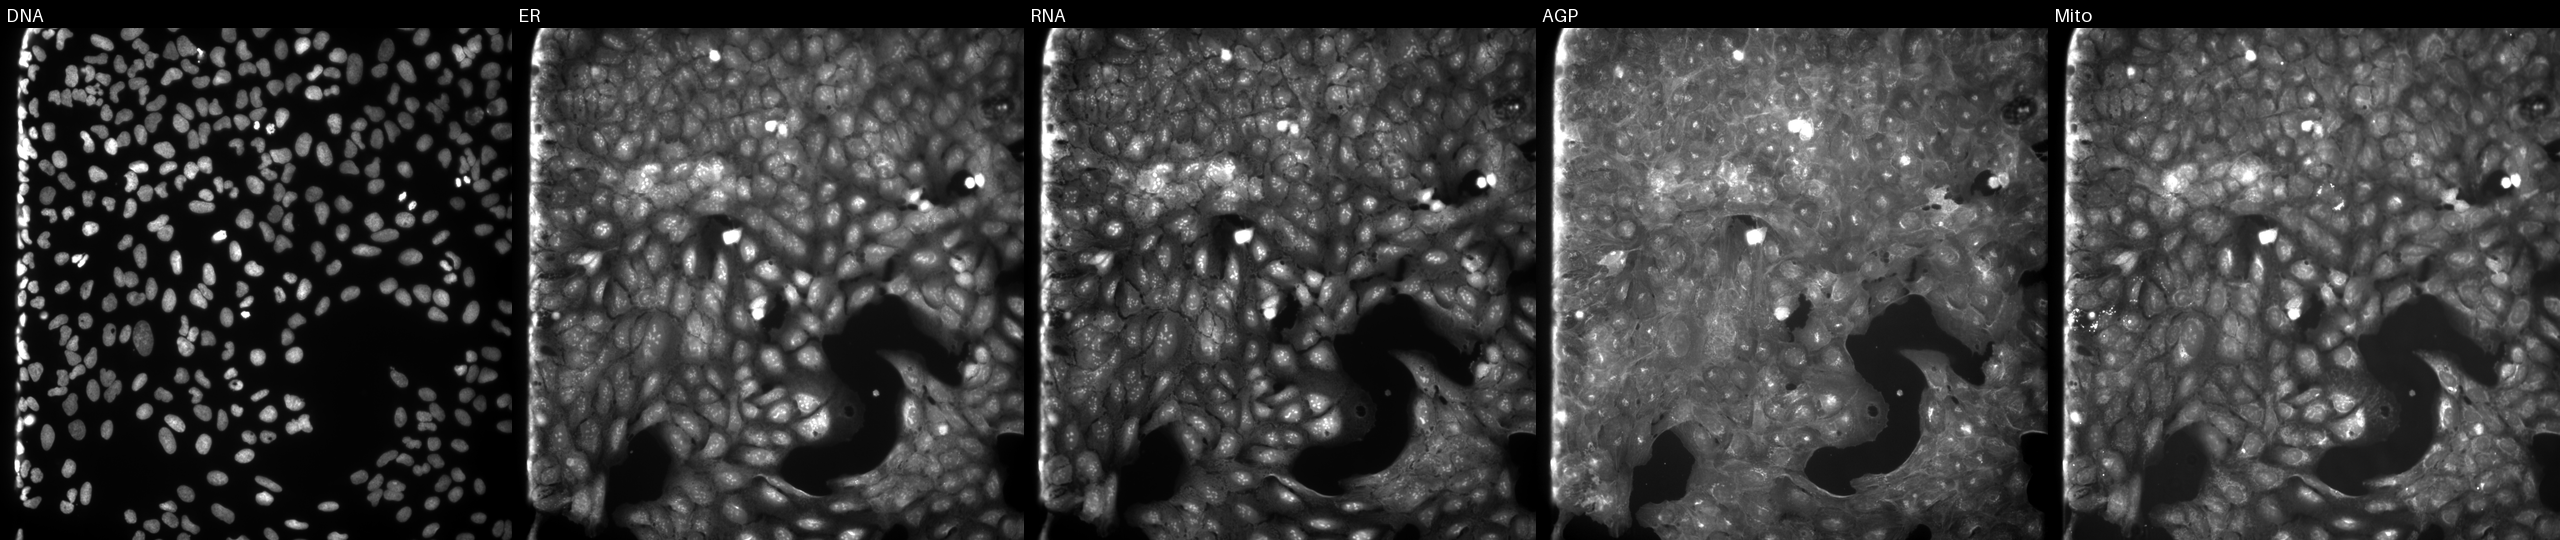
JUMP Cell Painting — COMPOUND plate. U2OS cells exposed to a small-molecule compound [SMILES: C(=Cc1ccccc1)CSc1nnc(-c2cccnc2)o1] (JUMP id JCP2022_030712). Panels show, left to right, Hoechst 33342, concanavalin A, SYTO 14, phalloidin and WGA, MitoTracker. Source 9, plate GR00003382, well N07.